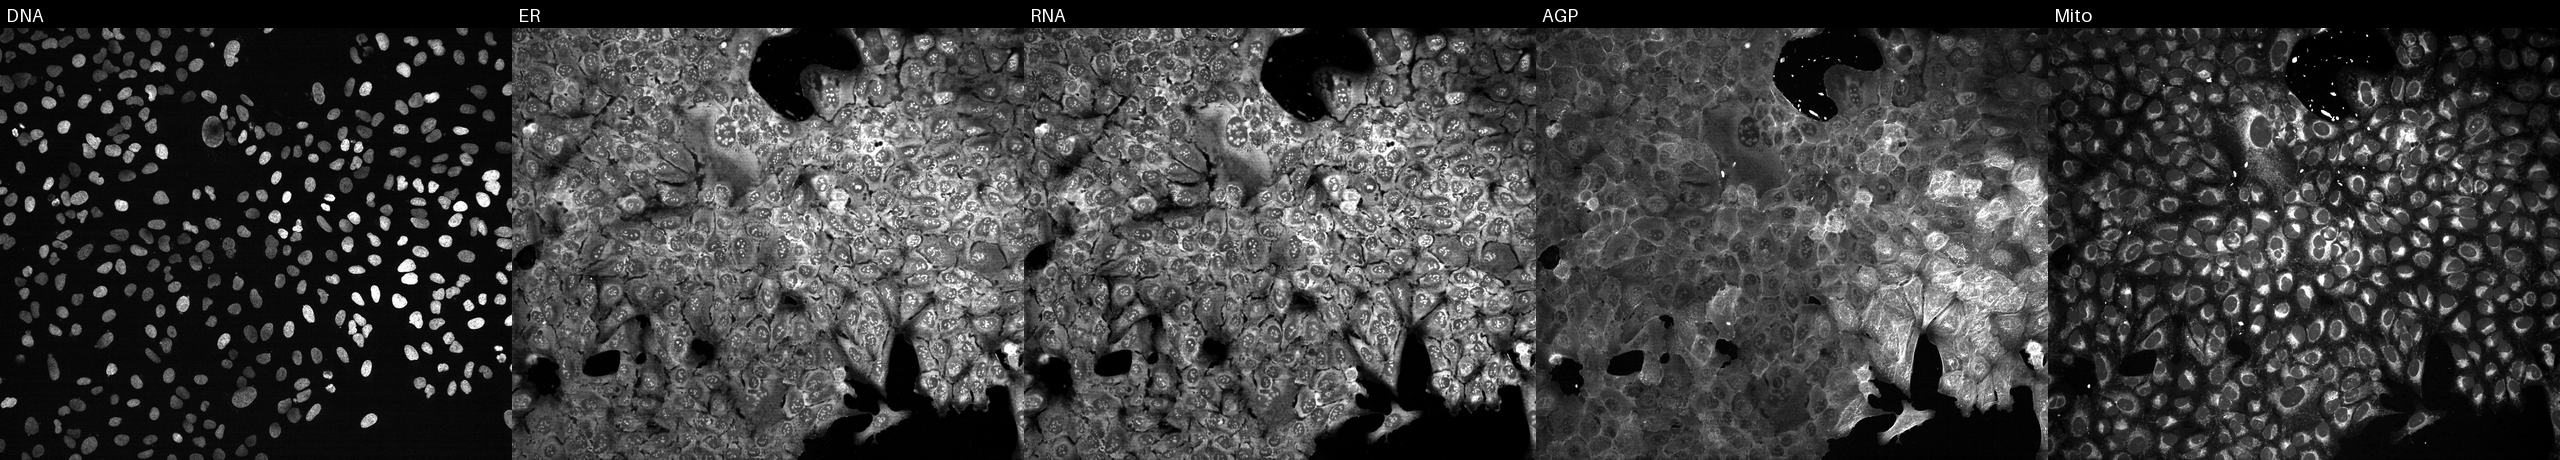
High-content fluorescence microscopy (Cell Painting). Cell line: U2OS. Perturbation: following CRISPR knockout of GPHN (JUMP id JCP2022_802800). Panels show, left to right, DNA, ER, RNA, AGP, and Mito. Source 13, plate CP-CC9-R2-01, well A05.